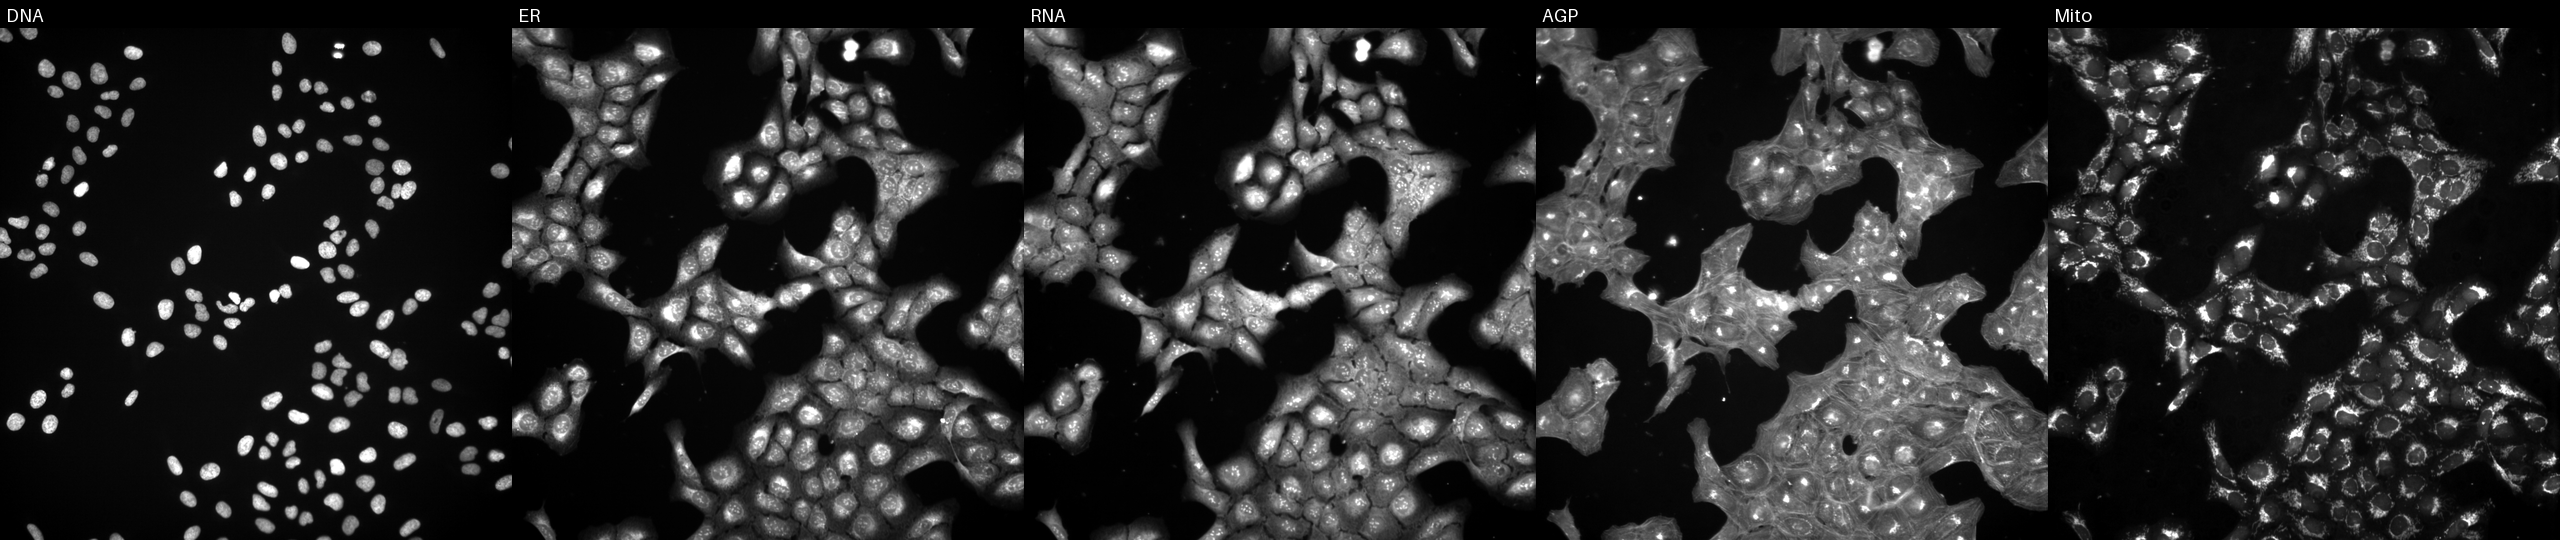
High-content fluorescence microscopy (Cell Painting). Cell line: U2OS. Perturbation: exposed to a small-molecule compound (InChIKey DTNDSZZOGZGEBD-UHFFFAOYSA-N) [SMILES: O=C1CC(c2cc3c(cc2Cl)OCO3)c2ccc3ccccc3c2N1]. Channels (left→right): Hoechst 33342, concanavalin A, SYTO 14, phalloidin and WGA, MitoTracker. Source 3, plate BR5867a3, well C07.